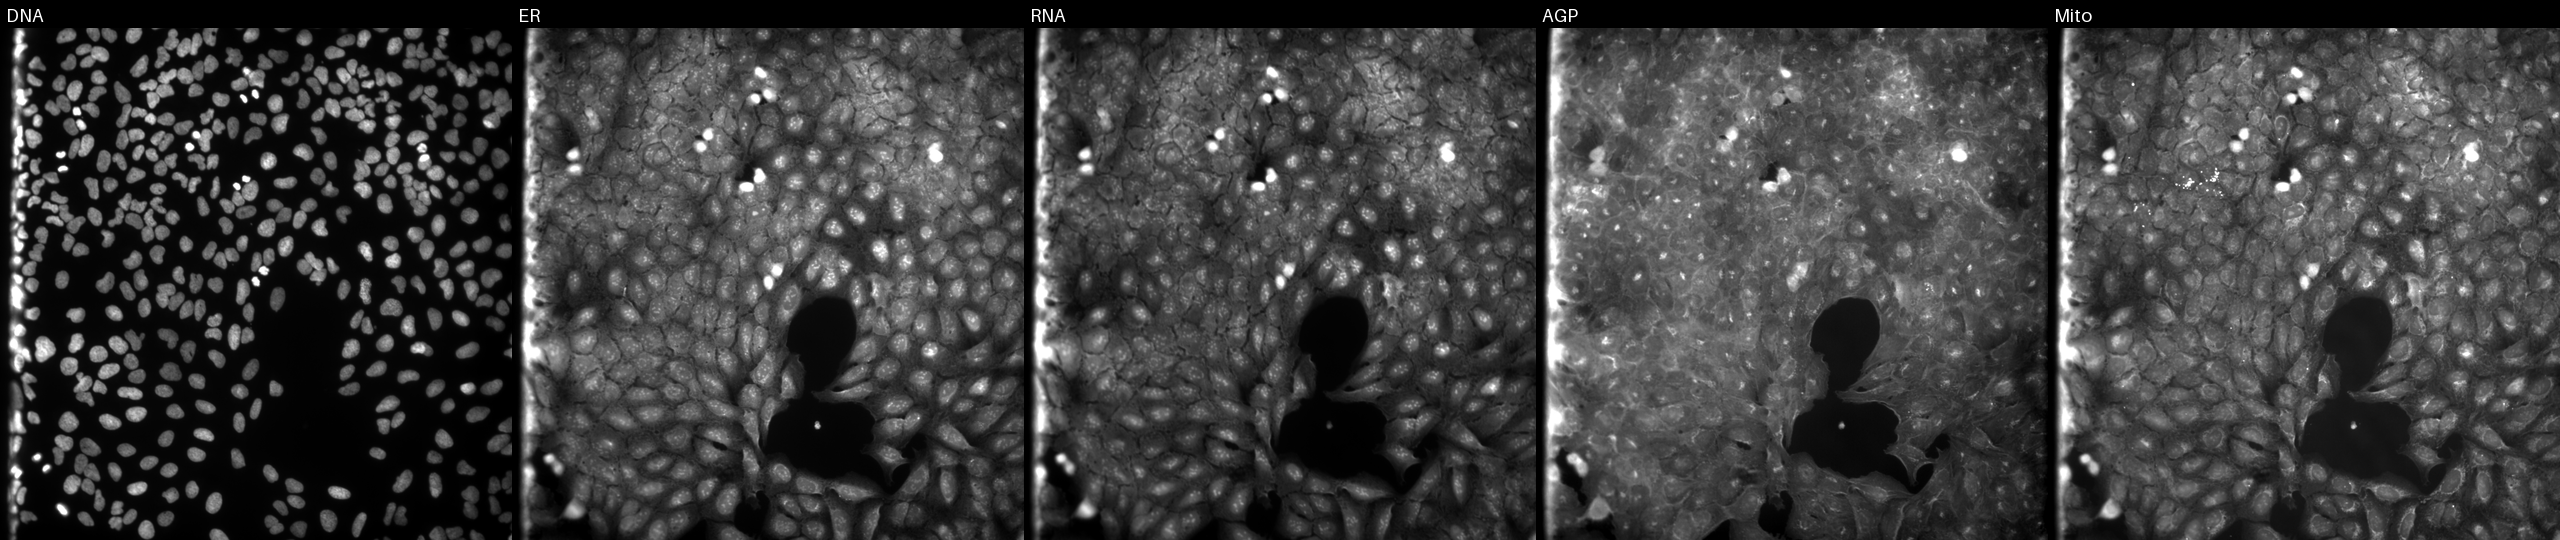
High-content fluorescence microscopy (Cell Painting). Cell line: U2OS. Perturbation: perturbed with a small-molecule compound [SMILES: CC(C)OC(=O)c1ccccc1C(=O)c1ccc(N)c([N+](=O)[O-])c1] (JUMP id JCP2022_101642). Panels show, left to right, Hoechst 33342, concanavalin A, SYTO 14, phalloidin and WGA, MitoTracker.